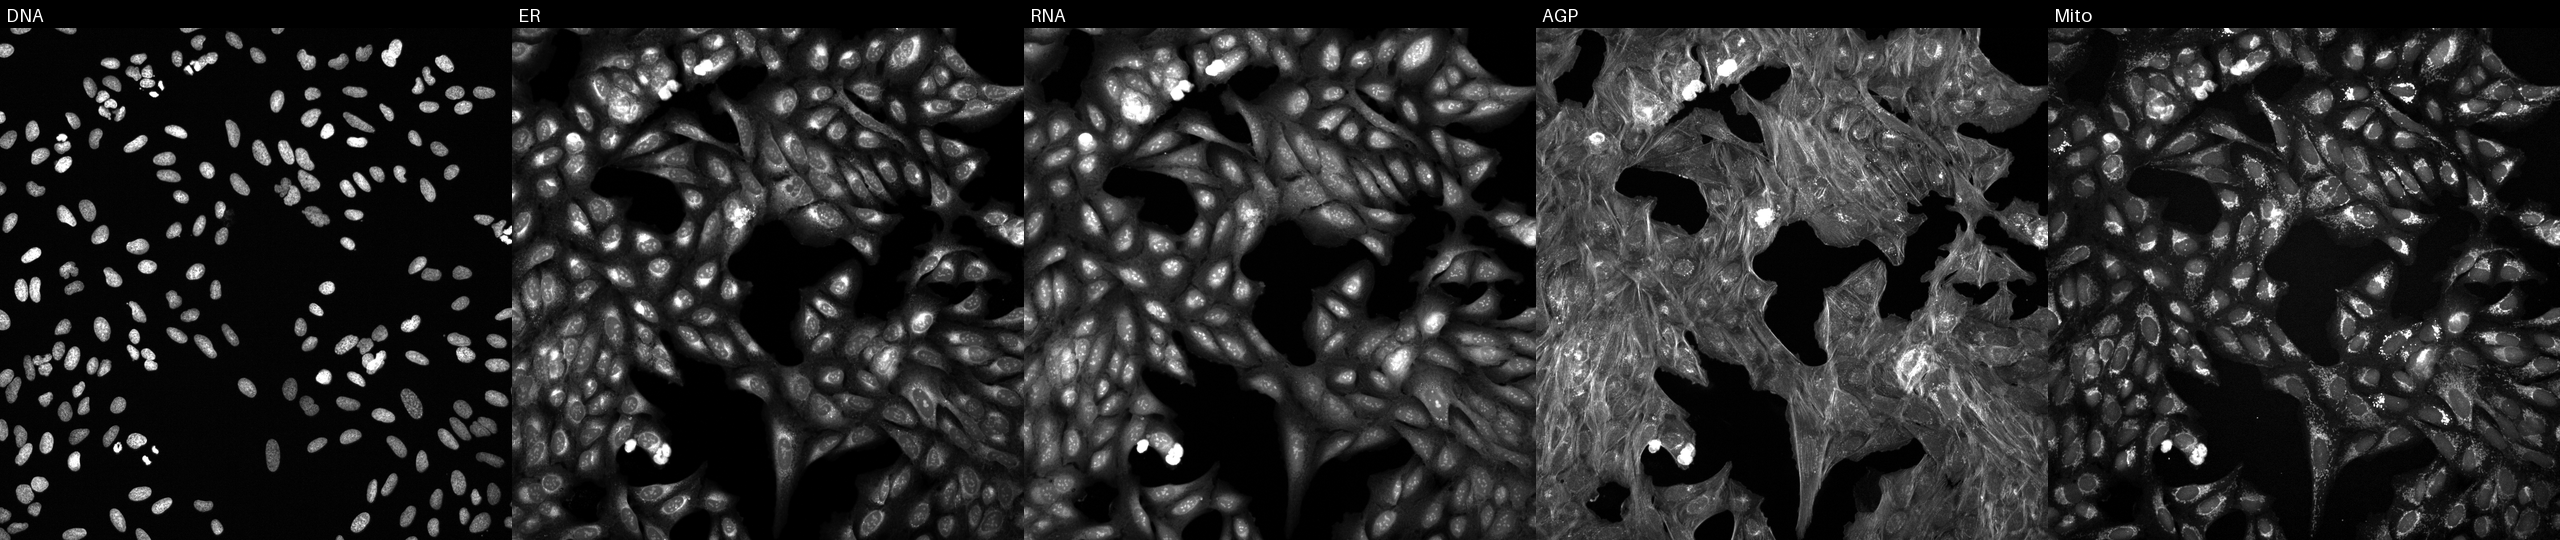
High-content fluorescence microscopy (Cell Painting). Cell line: U2OS. Perturbation: exposed to a small-molecule compound (InChIKey DJKJVWJQAVGLHJ-UHFFFAOYSA-N) (JUMP id JCP2022_016288). Channels (left→right): DNA, ER, RNA, AGP, and Mito.